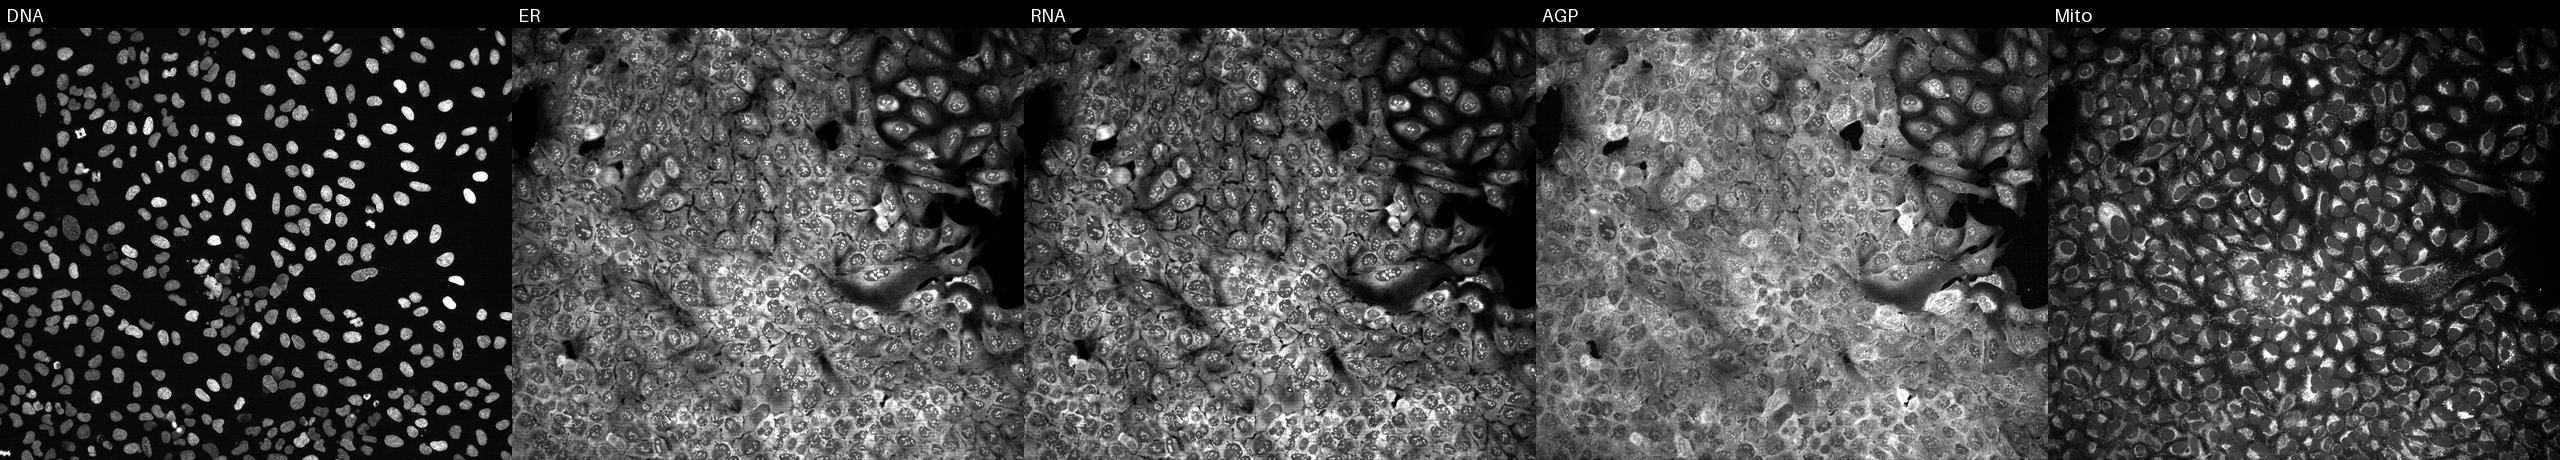
From left to right: DNA (nuclei); ER (endoplasmic reticulum); RNA (nucleoli and cytoplasmic RNA); AGP (actin cytoskeleton, Golgi, and plasma membrane); Mito (mitochondria). U2OS osteosarcoma cells with RAP2C knocked out by CRISPR (JUMP id JCP2022_805833). Cell Painting assay, JUMP-CP dataset. Source 13, plate CP-CC9-R3-01, well P11.